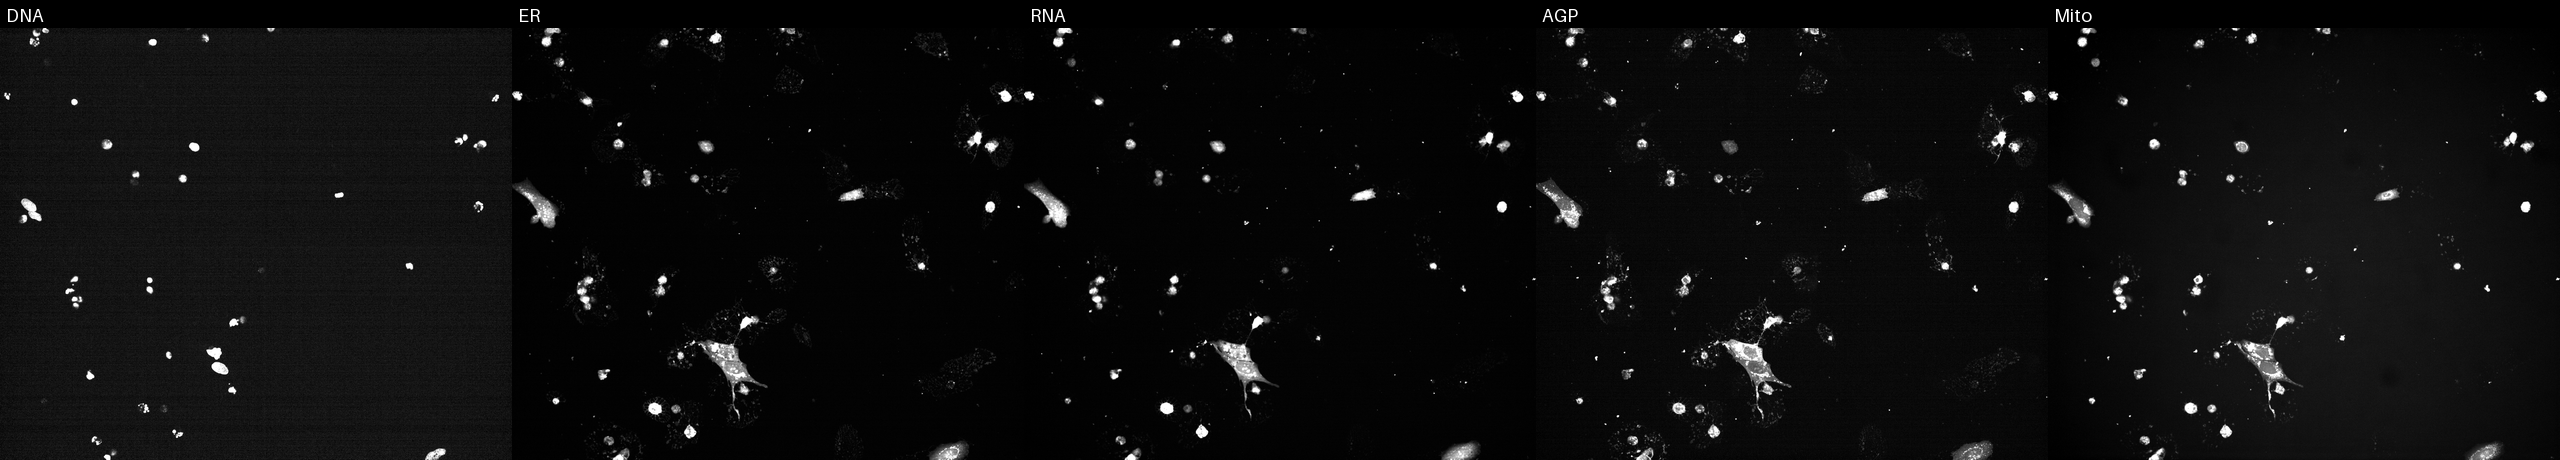
U2OS cells, Cell Painting assay, perturbed with a small-molecule compound (InChIKey MJSHVHLADKXCML-UHFFFAOYSA-N) (JUMP id JCP2022_054601). From left to right: DNA, ER, RNA, AGP, and Mito. Each panel is percentile-stretched 16-bit fluorescence. Source 7, plate CP2-SC1-25, well C11.